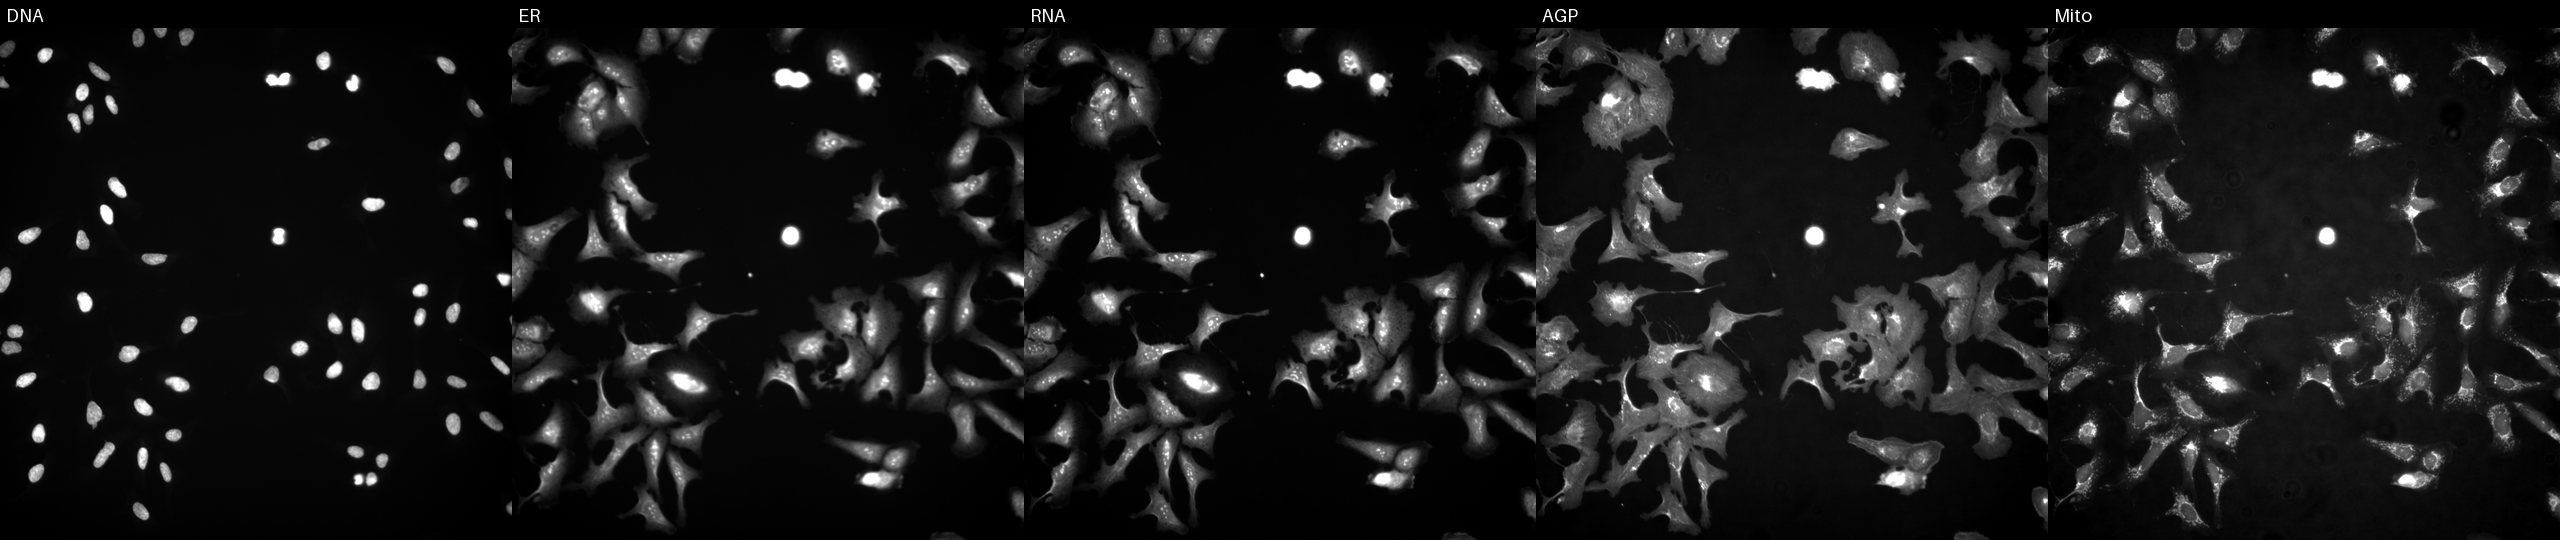
Five-channel Cell Painting image of U2OS cells transduced with an ORF construct for HMGN2 (JUMP id JCP2022_900706). The five panels, left to right, show Hoechst 33342, concanavalin A, SYTO 14, phalloidin and WGA, MitoTracker.